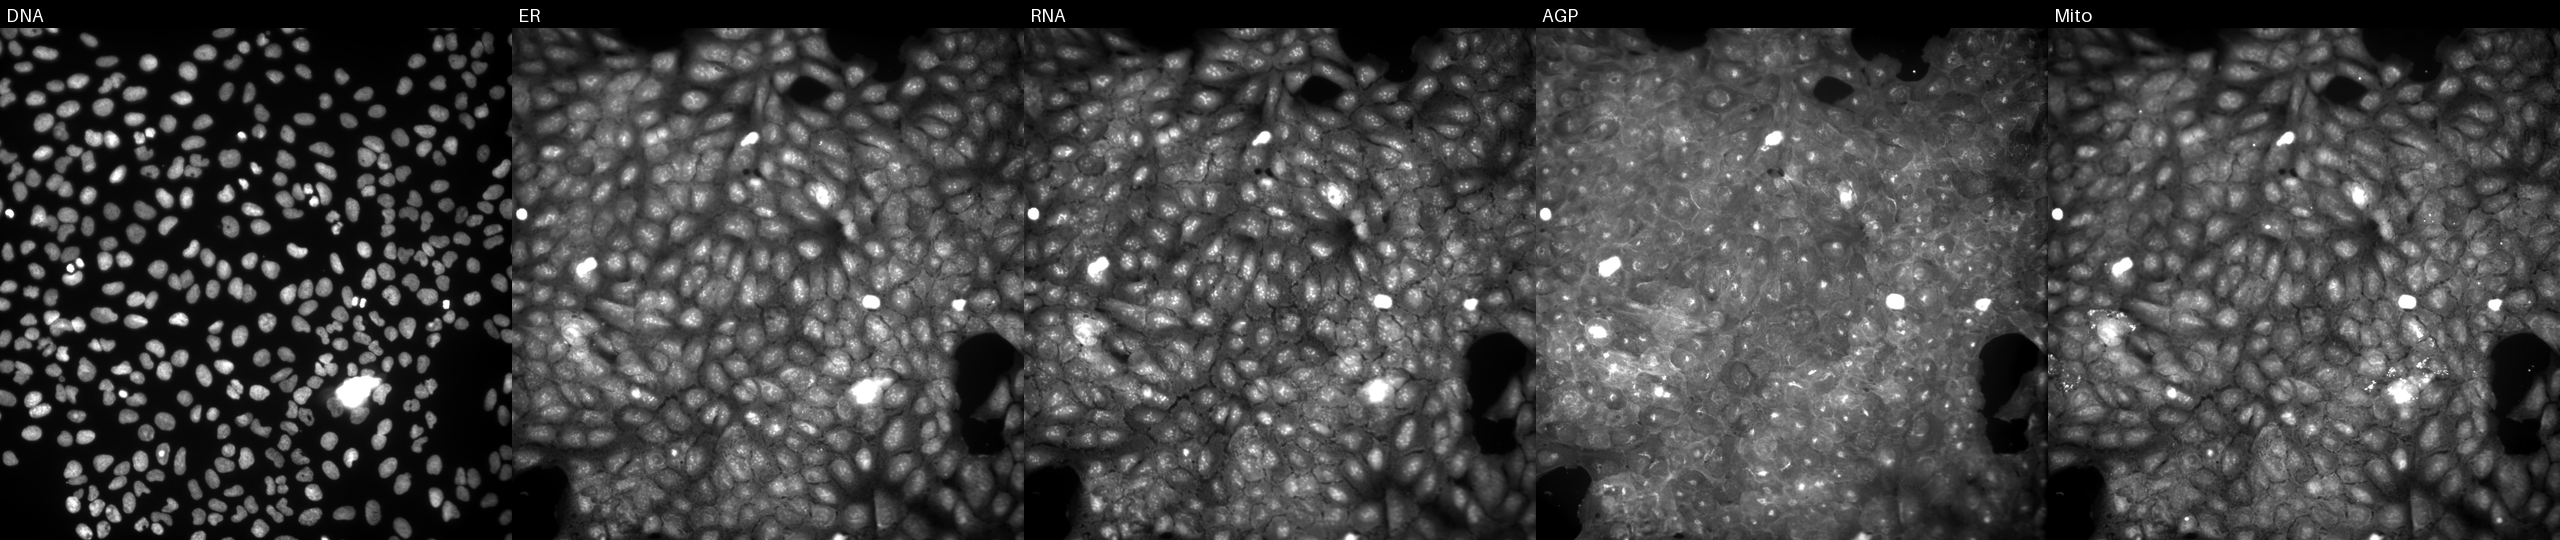
The five panels, left to right, show DNA, ER, RNA, AGP, and Mito. U2OS osteosarcoma cells treated with a small-molecule compound (InChIKey RPDQWSPFUXFSKS-UHFFFAOYSA-N) (JUMP id JCP2022_079825). Cell Painting assay, JUMP-CP dataset.